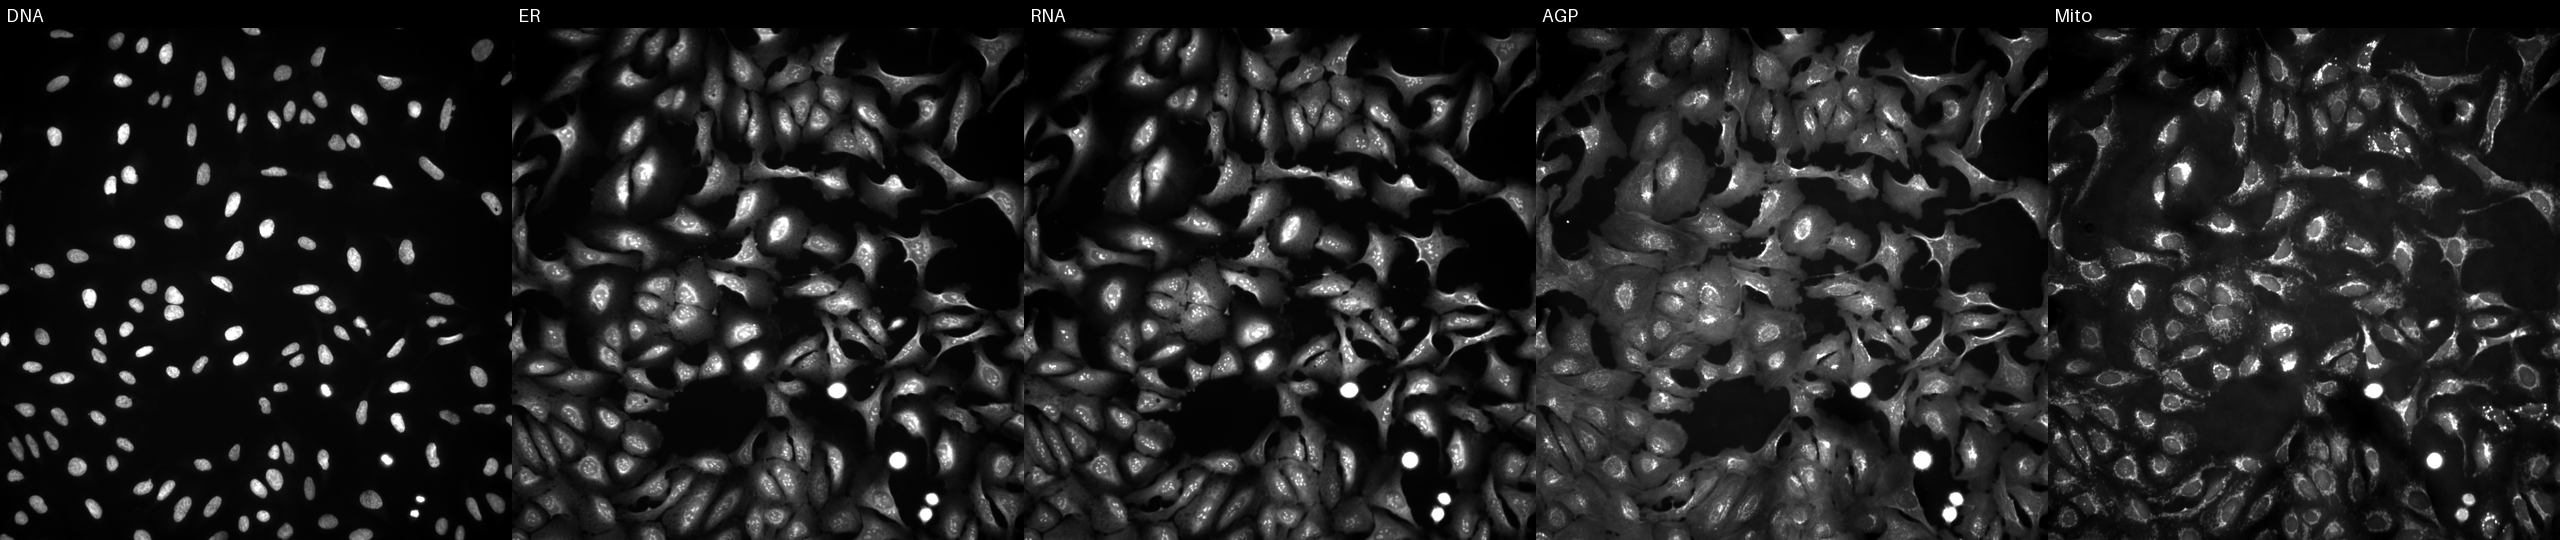
This image strip shows the five Cell Painting channels for a single field of U2OS cells expressing LacZ (ORF negative control) (JUMP id JCP2022_915131). Channels (left→right): DNA (nuclei); ER (endoplasmic reticulum); RNA (nucleoli and cytoplasmic RNA); AGP (actin cytoskeleton, Golgi, and plasma membrane); Mito (mitochondria).